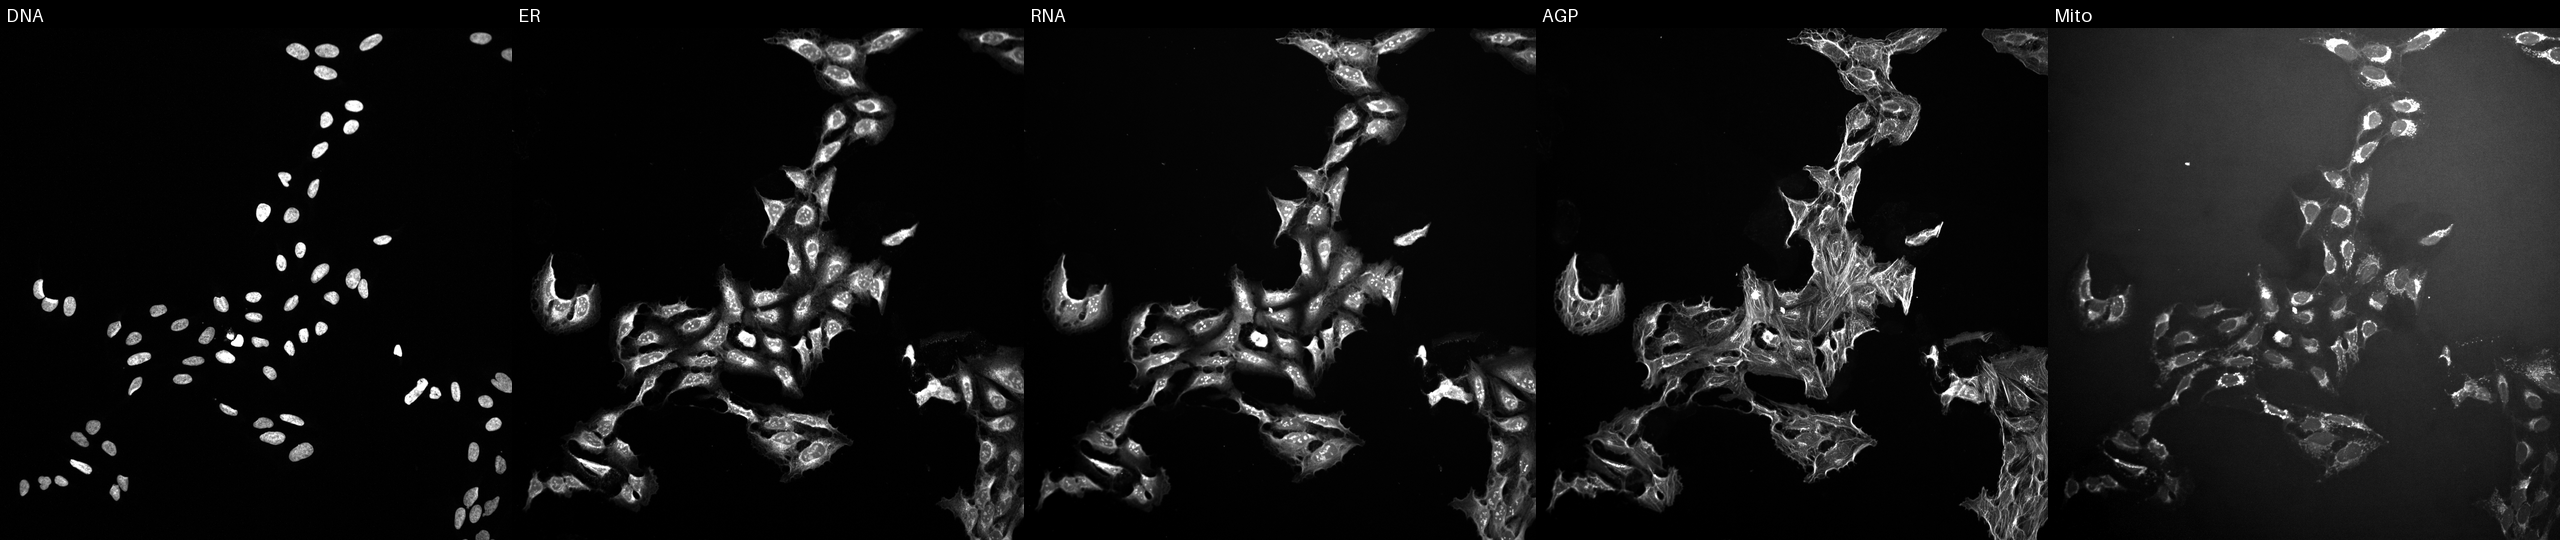
Panels show, left to right, Hoechst 33342, concanavalin A, SYTO 14, phalloidin and WGA, MitoTracker. U2OS osteosarcoma cells treated with a small-molecule compound (JUMP id JCP2022_113779). Cell Painting assay, JUMP-CP dataset. Source 10, plate Dest210727-153003, well D01.